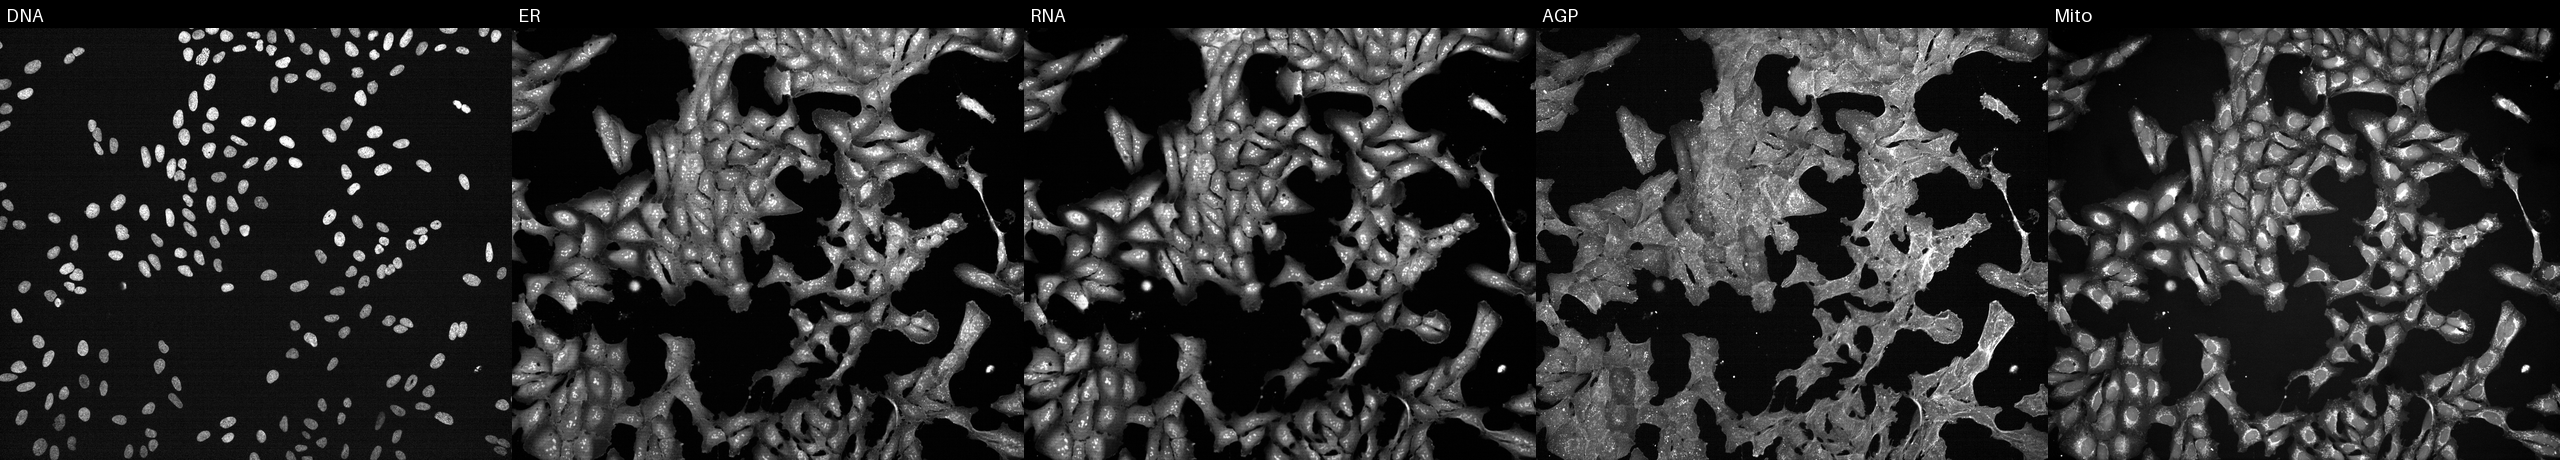
U2OS cells, Cell Painting assay, treated with a small-molecule compound (InChIKey ZZZRUAITSXLWBH-UHFFFAOYSA-N) [SMILES: CN(C)c1ccc(O)c2c1CC1CC3C(N(C)C)C(=O)C(C(N)=O)C(=O)C3(O)C(=O)C1C2=O]. From left to right: DNA (nuclei); ER (endoplasmic reticulum); RNA (nucleoli and cytoplasmic RNA); AGP (actin cytoskeleton, Golgi, and plasma membrane); Mito (mitochondria). Each panel is percentile-stretched 16-bit fluorescence. Source 7, plate CP2-SC1-25, well L07.